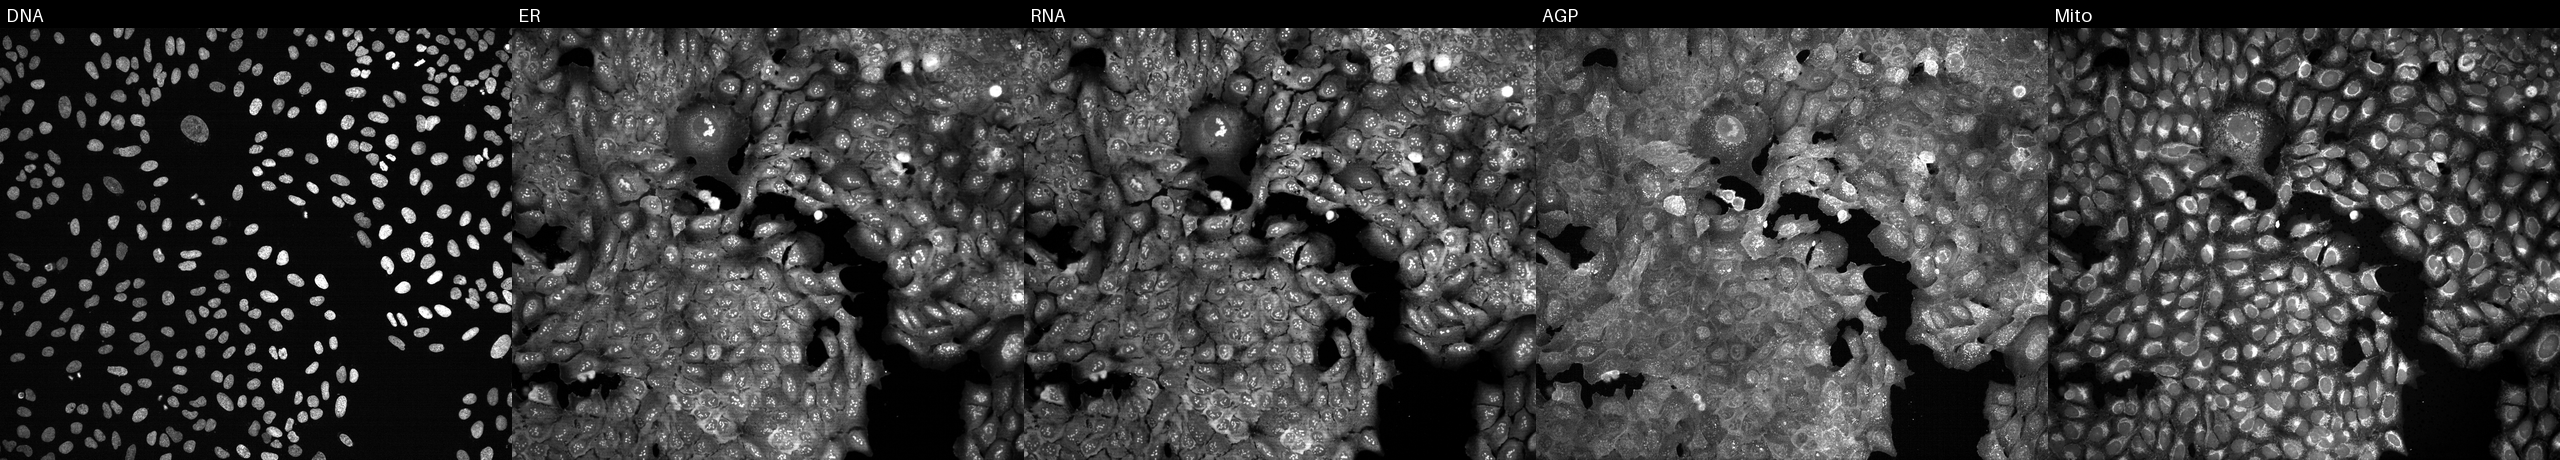
From left to right: Hoechst 33342, concanavalin A, SYTO 14, phalloidin and WGA, MitoTracker. U2OS osteosarcoma cells with LIPF knocked out by CRISPR. Cell Painting assay, JUMP-CP dataset.